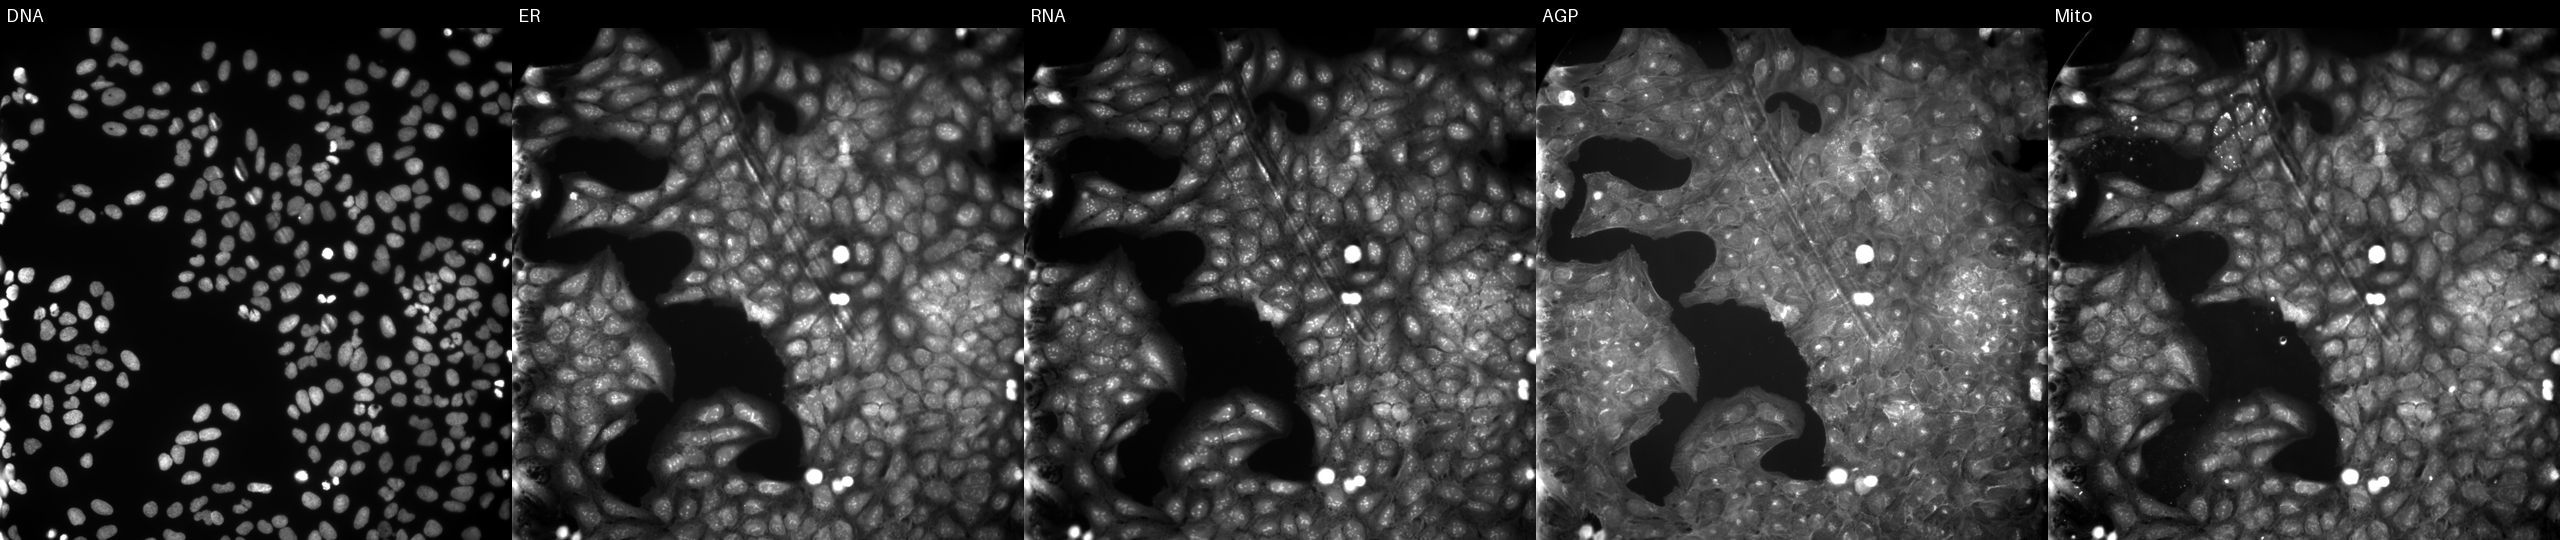
Panels show, left to right, Hoechst 33342, concanavalin A, SYTO 14, phalloidin and WGA, MitoTracker. U2OS osteosarcoma cells treated with DMSO vehicle only (negative control) (JUMP id JCP2022_033924). Cell Painting assay, JUMP-CP dataset.